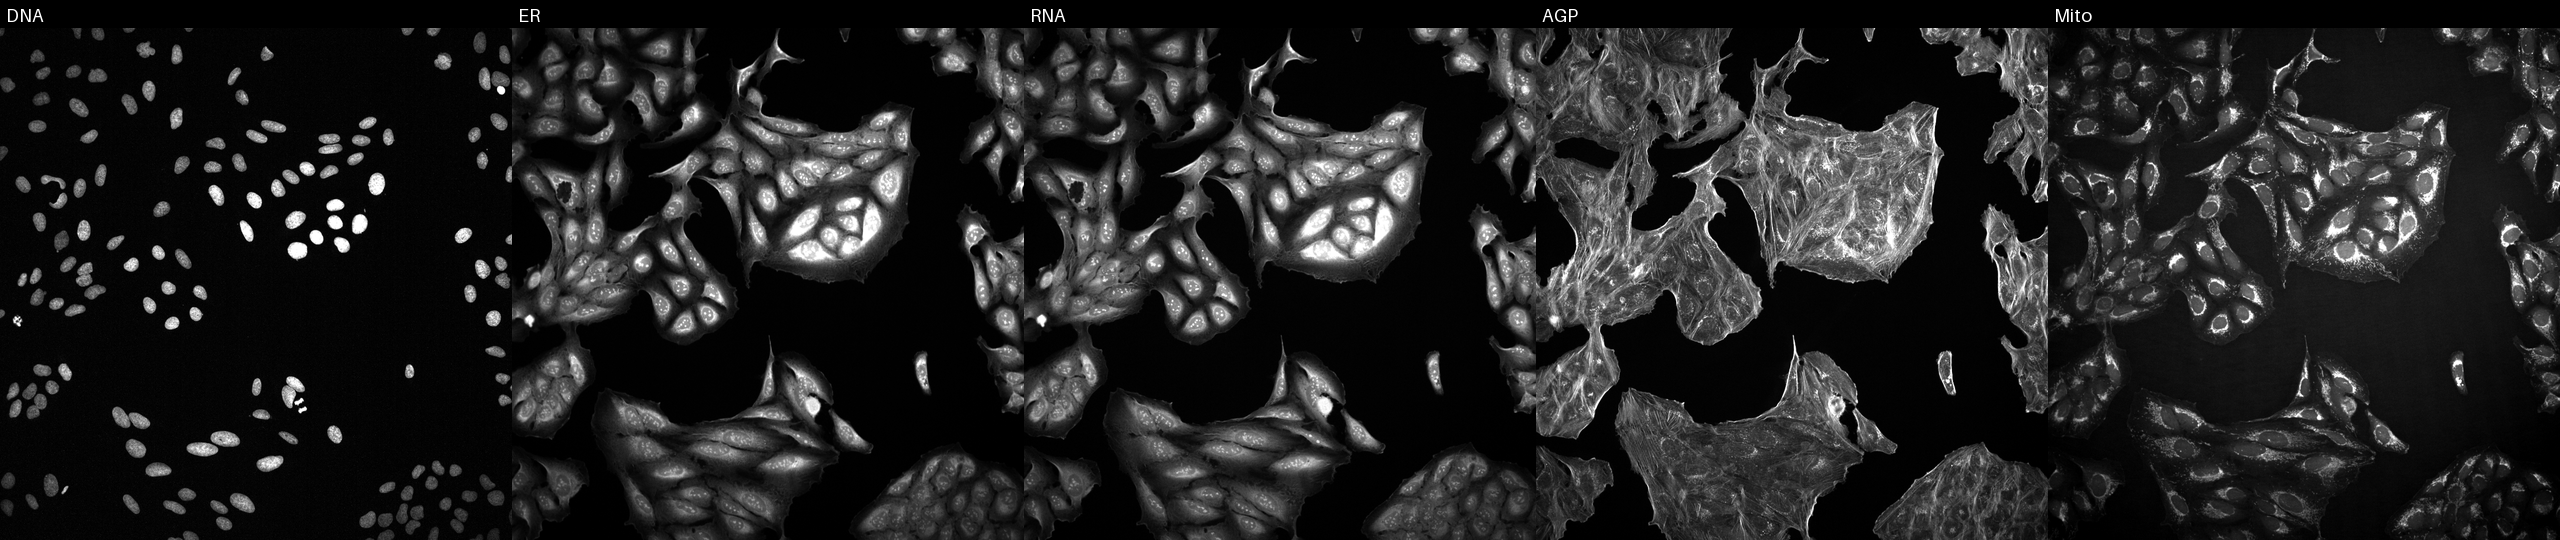
From left to right: Hoechst 33342, concanavalin A, SYTO 14, phalloidin and WGA, MitoTracker. U2OS osteosarcoma cells exposed to a small-molecule compound (InChIKey BXVWLXUCEJXESO-UHFFFAOYSA-N) (JUMP id JCP2022_009377). Cell Painting assay, JUMP-CP dataset.